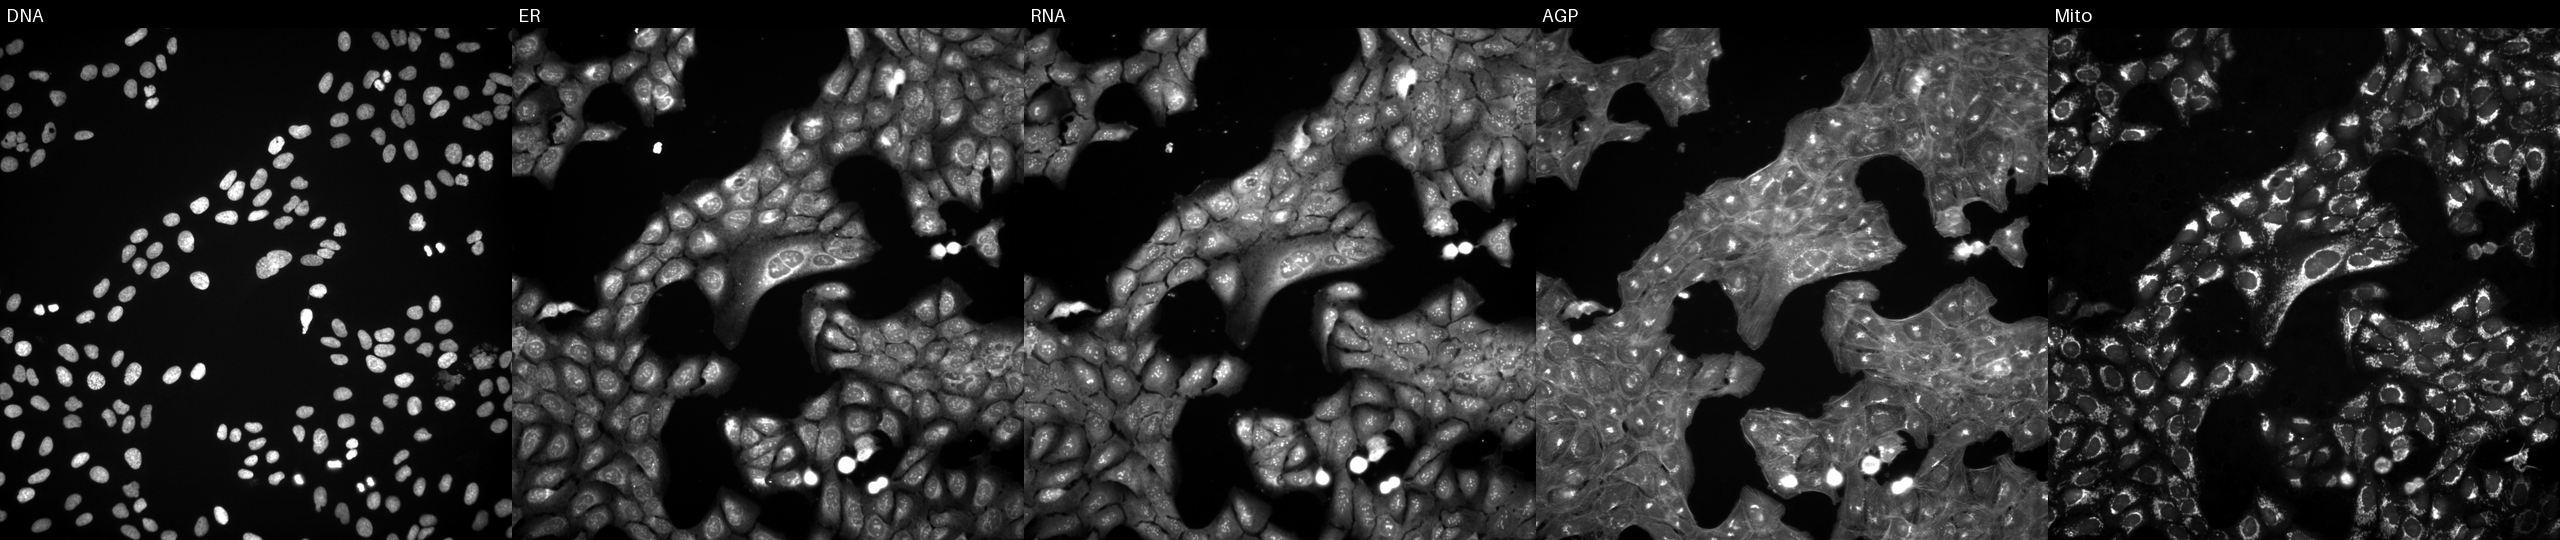
U2OS cells, Cell Painting assay, treated with a small-molecule compound (InChIKey YZJSIJDZAWLCQD-UHFFFAOYSA-N) (JUMP id JCP2022_111863). The five panels, left to right, show Hoechst 33342, concanavalin A, SYTO 14, phalloidin and WGA, MitoTracker. Each panel is percentile-stretched 16-bit fluorescence.